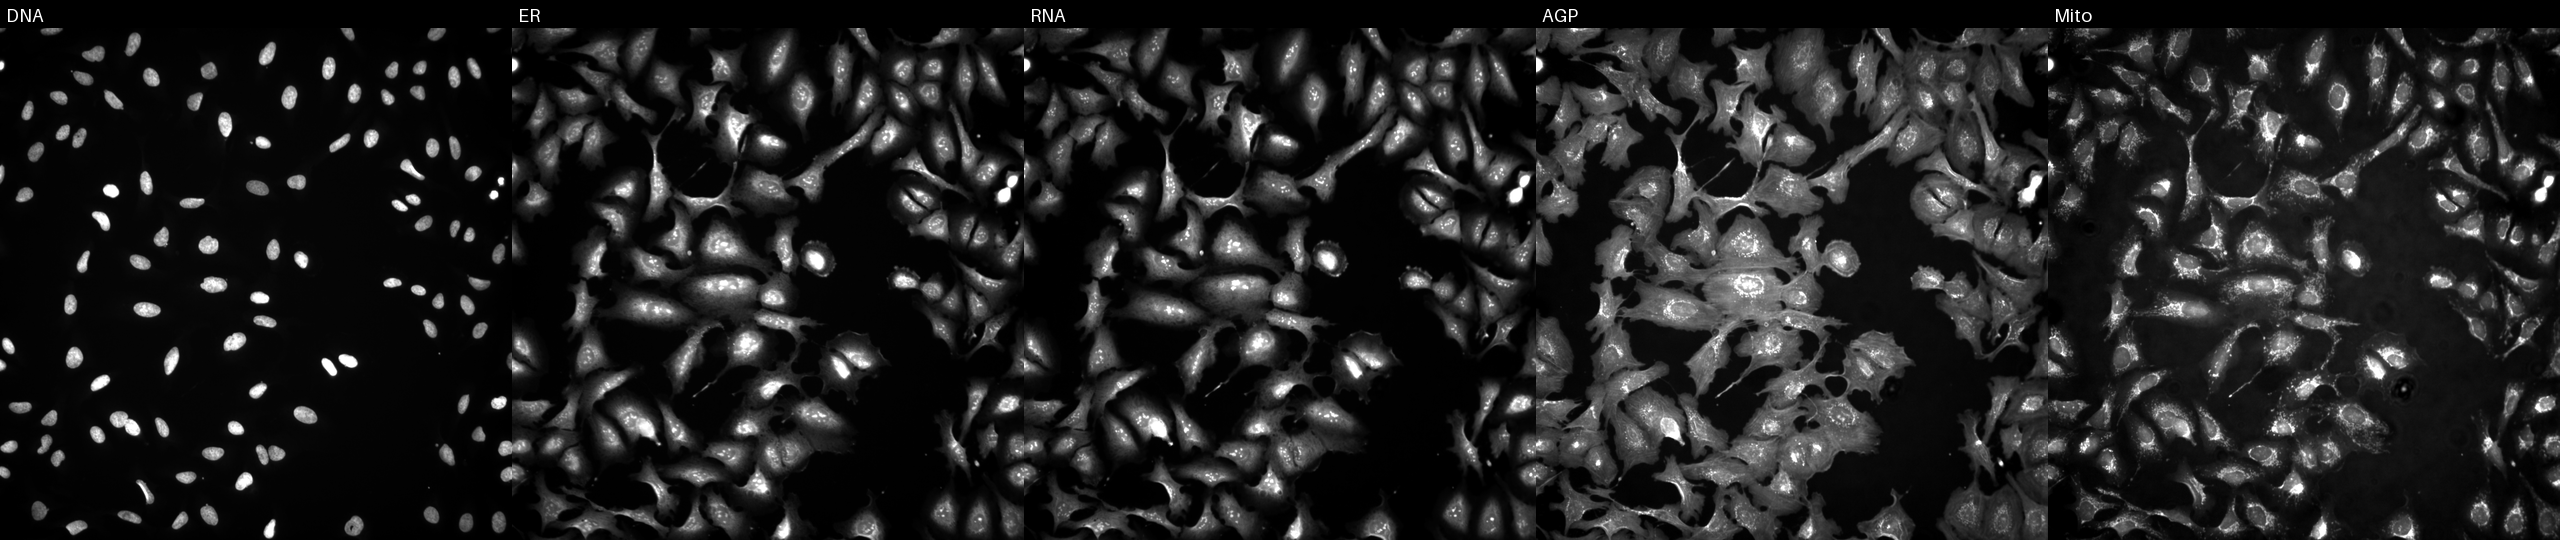
JUMP Cell Painting — ORF plate. U2OS cells transduced with an ORF construct for BMP2K. From left to right: DNA (nuclei); ER (endoplasmic reticulum); RNA (nucleoli and cytoplasmic RNA); AGP (actin cytoskeleton, Golgi, and plasma membrane); Mito (mitochondria). Source 4, plate BR00123945, well I03.